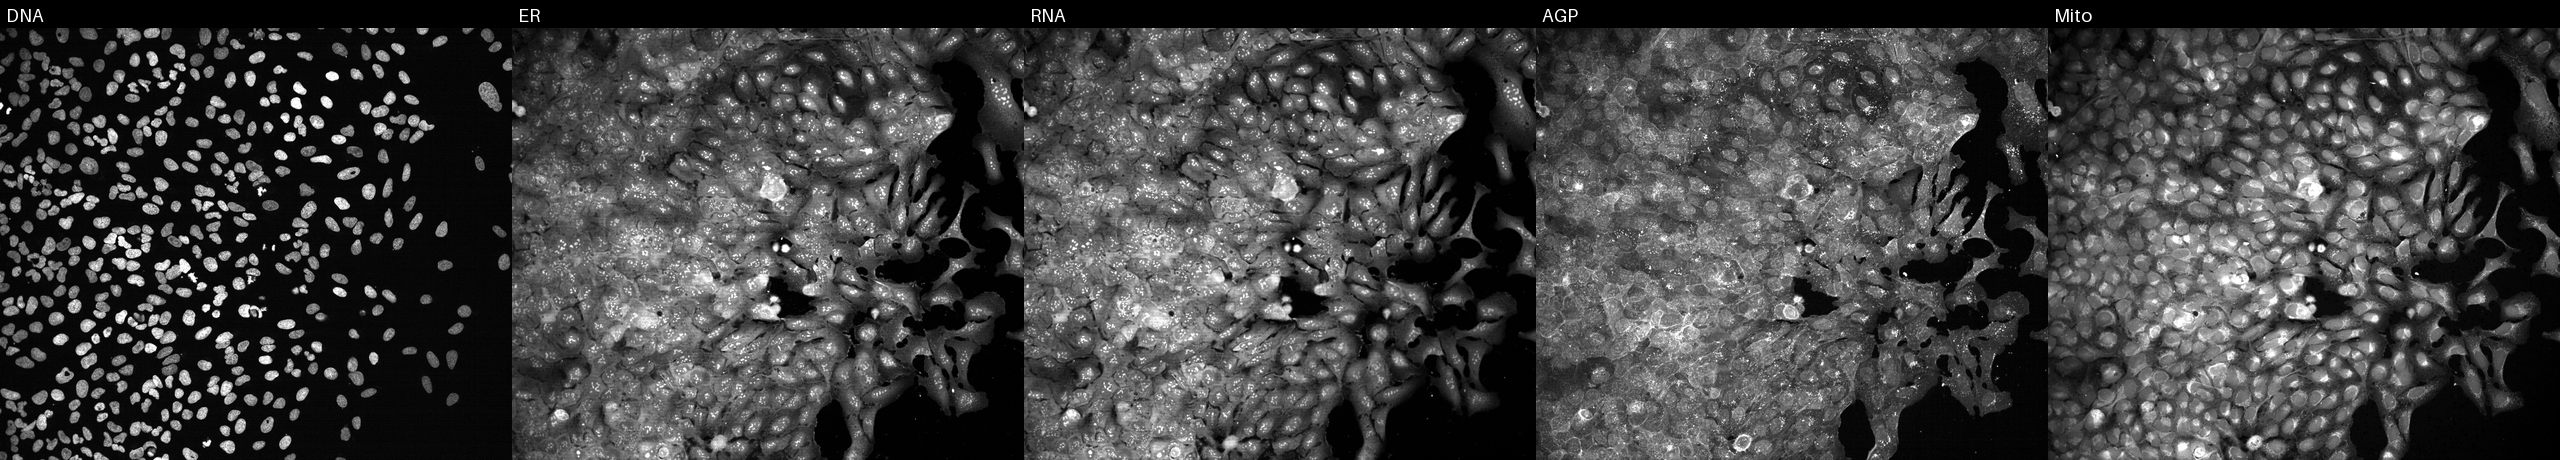
U2OS cells, Cell Painting assay, with OAZ1 knocked out by CRISPR. From left to right: DNA, ER, RNA, AGP, and Mito. Each panel is percentile-stretched 16-bit fluorescence.